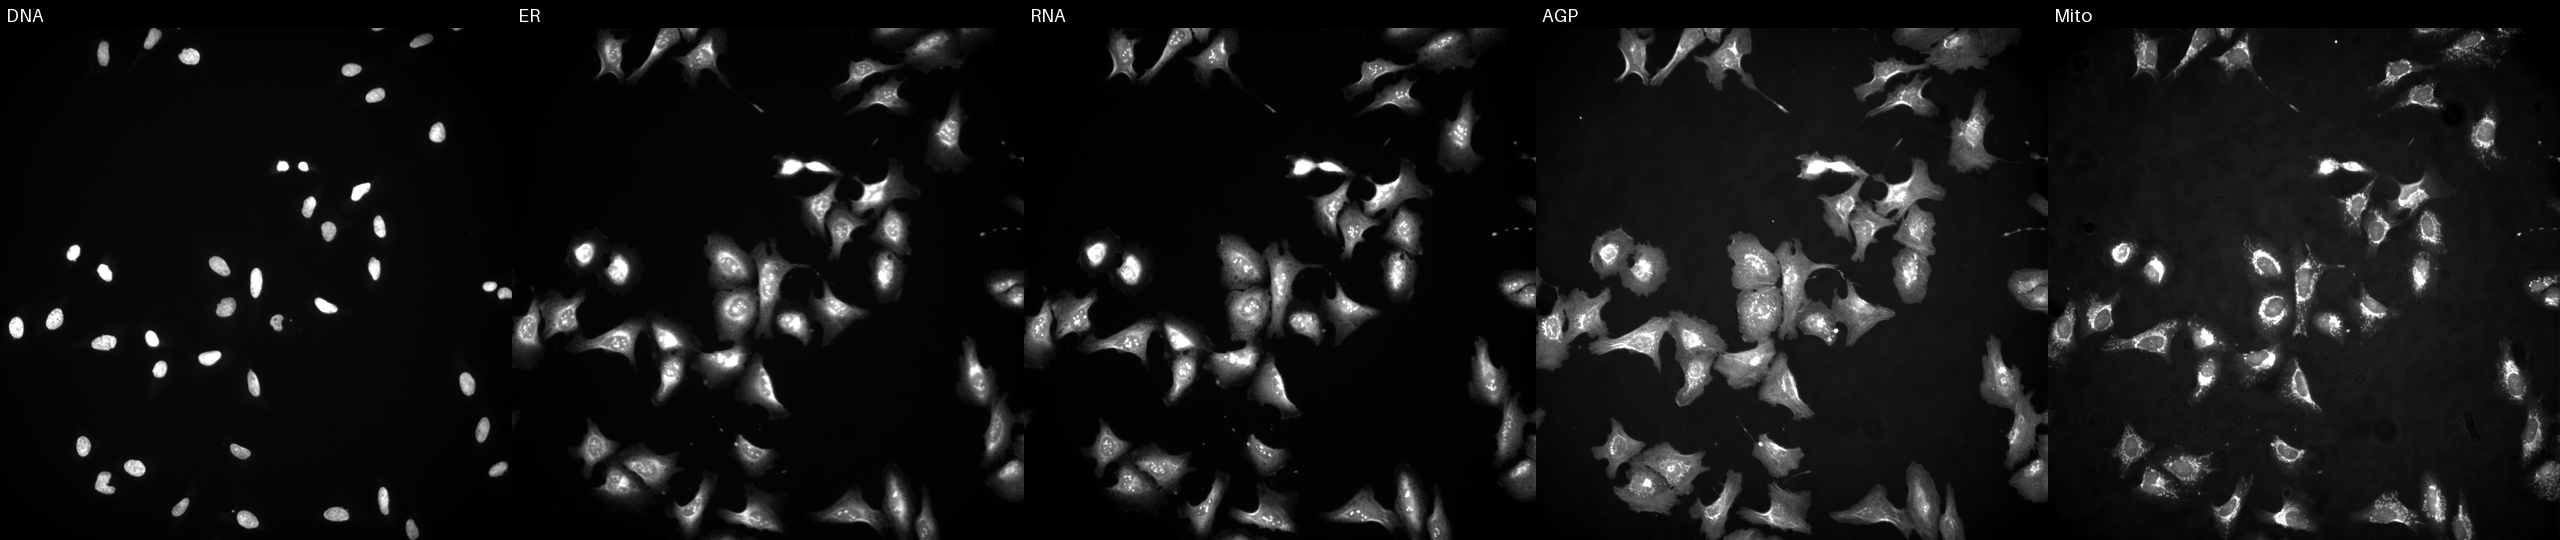
From left to right: Hoechst 33342, concanavalin A, SYTO 14, phalloidin and WGA, MitoTracker. U2OS osteosarcoma cells transduced with an ORF construct for ILKAP (JUMP id JCP2022_903958). Cell Painting assay, JUMP-CP dataset.